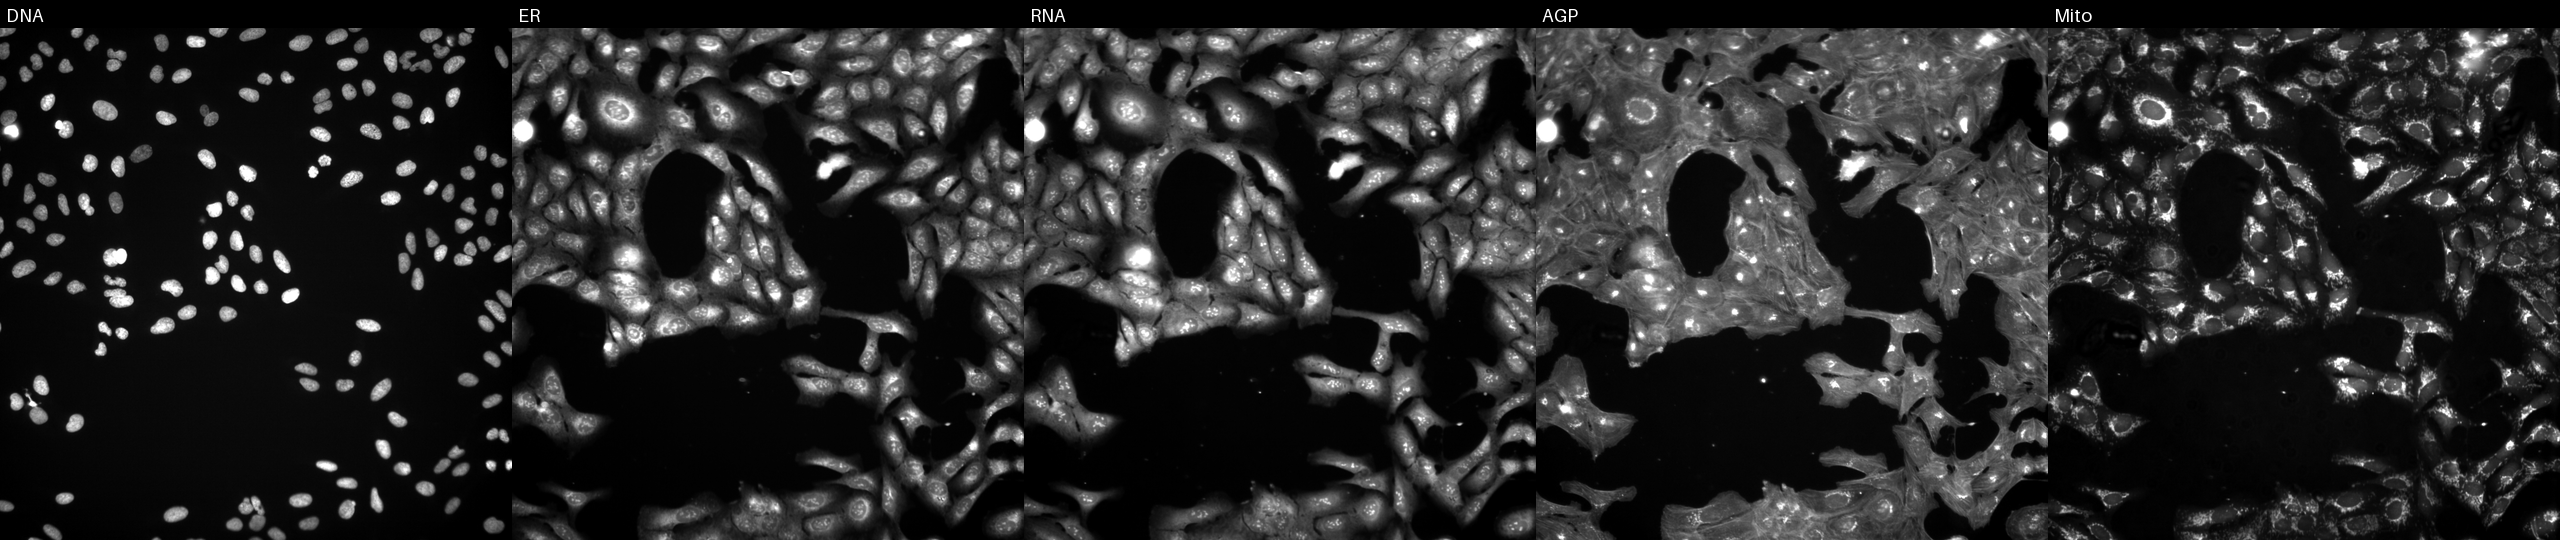
U2OS cells, Cell Painting assay, exposed to a small-molecule compound (InChIKey MEEORYISWXYLKQ-UHFFFAOYSA-N). Panels show, left to right, DNA, ER, RNA, AGP, and Mito. Each panel is percentile-stretched 16-bit fluorescence. Source 3, plate BR5867a3, well B14.